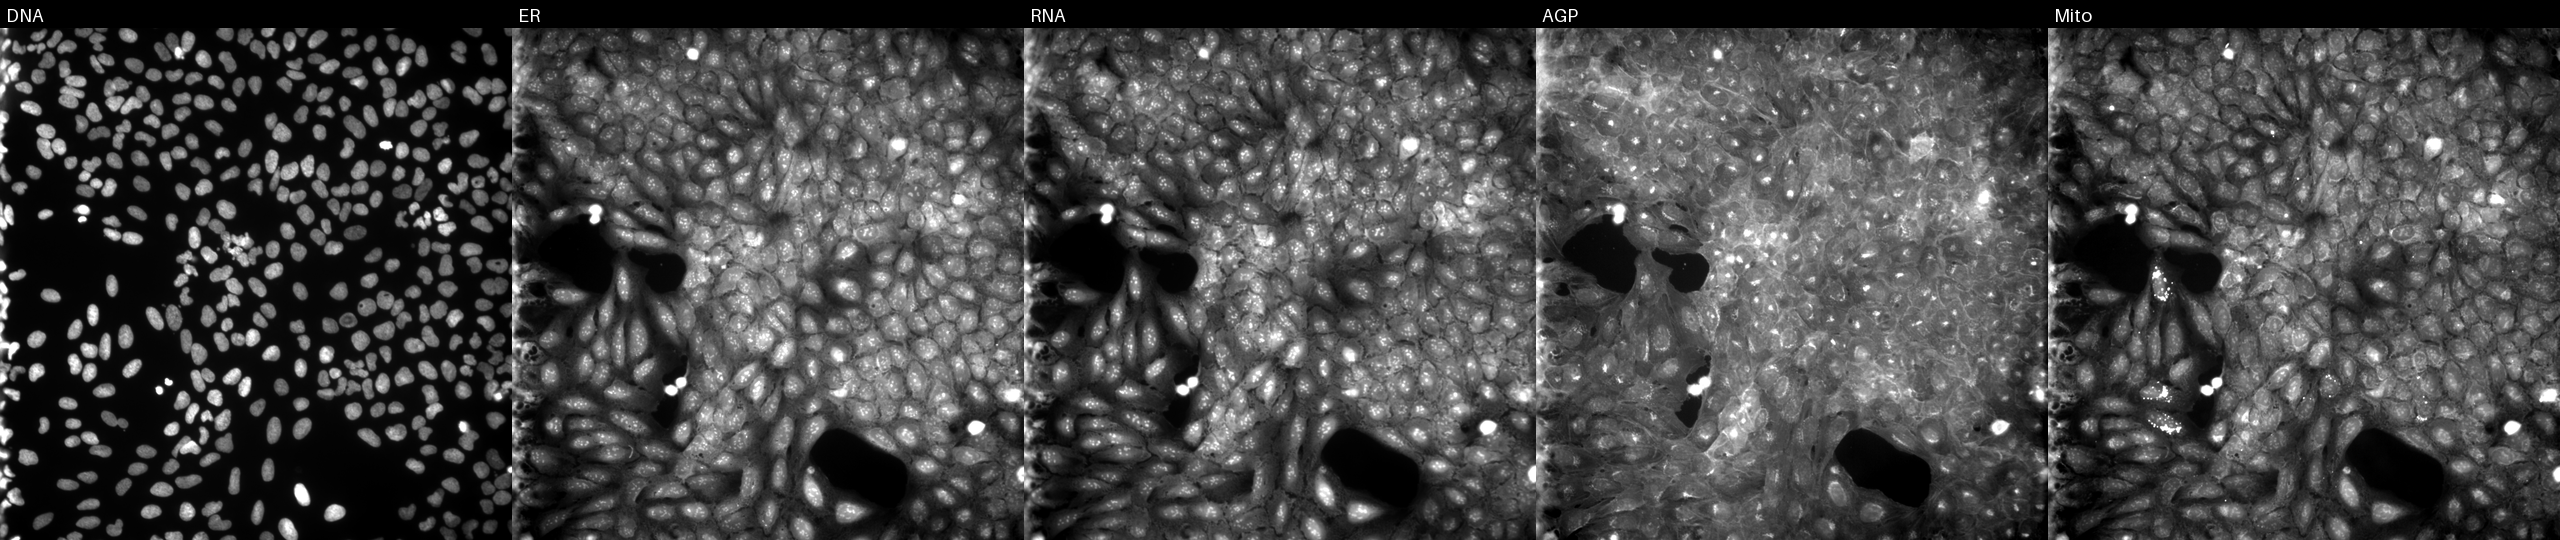
High-content fluorescence microscopy (Cell Painting). Cell line: U2OS. Perturbation: perturbed with a small-molecule compound (InChIKey GQNNRHHOBXJTIU-UHFFFAOYSA-N) (JUMP id JCP2022_027140). Channels (left→right): Hoechst 33342, concanavalin A, SYTO 14, phalloidin and WGA, MitoTracker.